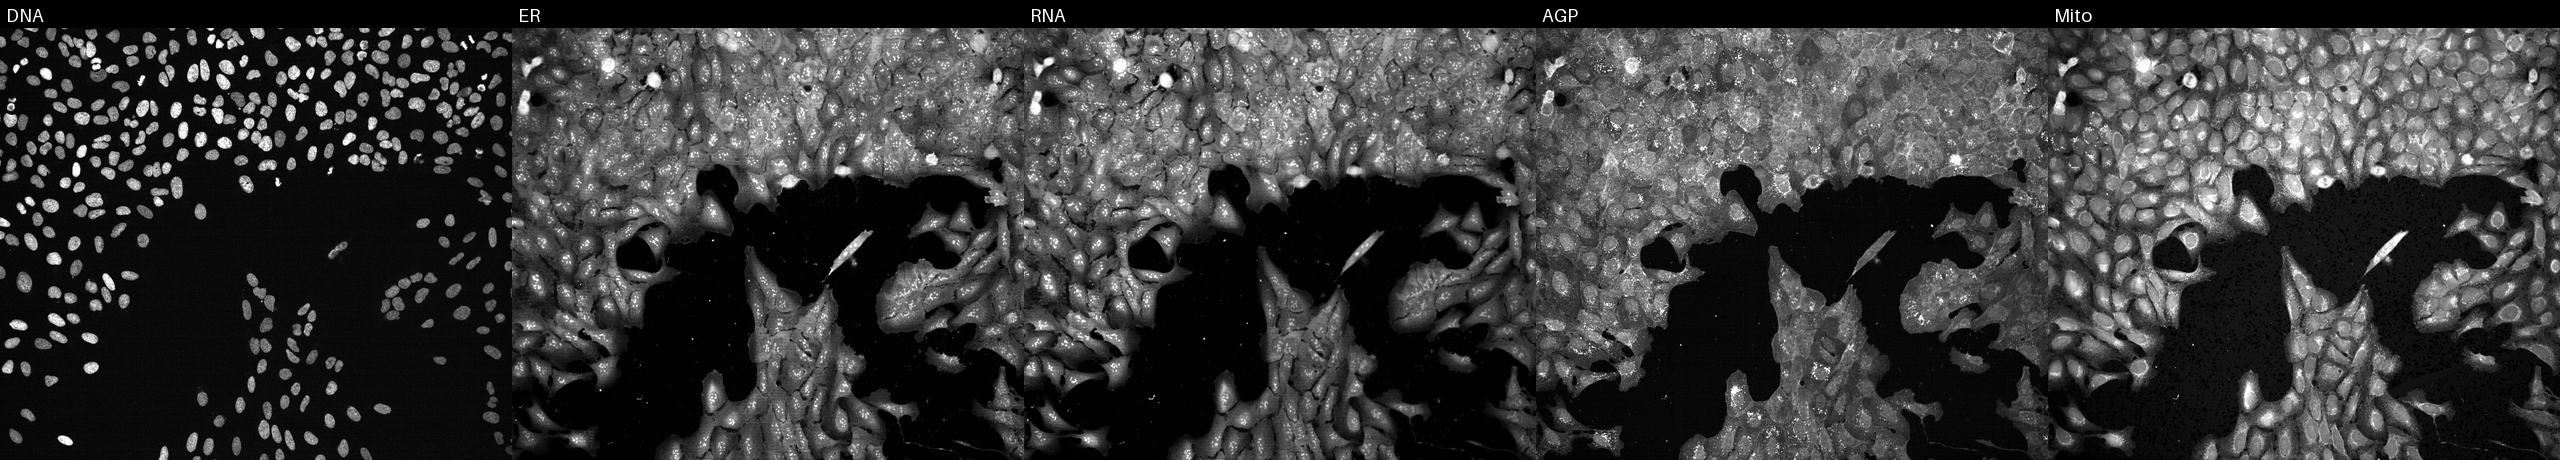
This image strip shows the five Cell Painting channels for a single field of U2OS cells with SLC25A19 knocked out by CRISPR (JUMP id JCP2022_806448). From left to right: DNA, ER, RNA, AGP, and Mito. Source 13, plate CP-CC9-R1-02, well E17.